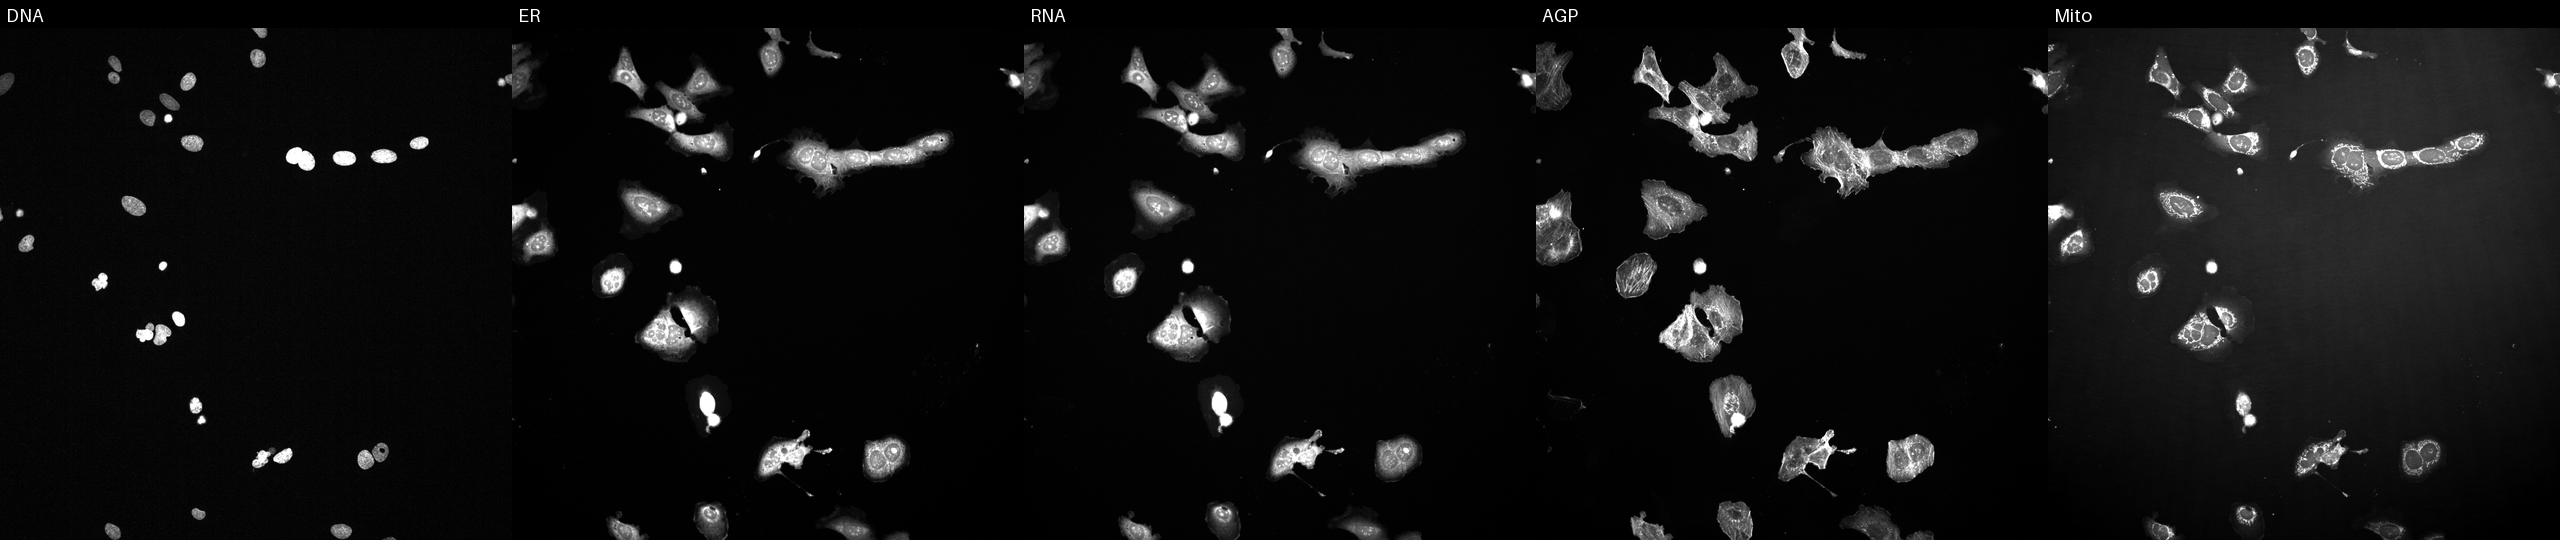
The five panels, left to right, show DNA (nuclei); ER (endoplasmic reticulum); RNA (nucleoli and cytoplasmic RNA); AGP (actin cytoskeleton, Golgi, and plasma membrane); Mito (mitochondria). U2OS osteosarcoma cells perturbed with a small-molecule compound [SMILES: N=c1cc(C(F)(F)F)c(-c2cc(N3CCOCC3)nc(N3CCOCC3)n2)c[nH]1]. Cell Painting assay, JUMP-CP dataset.